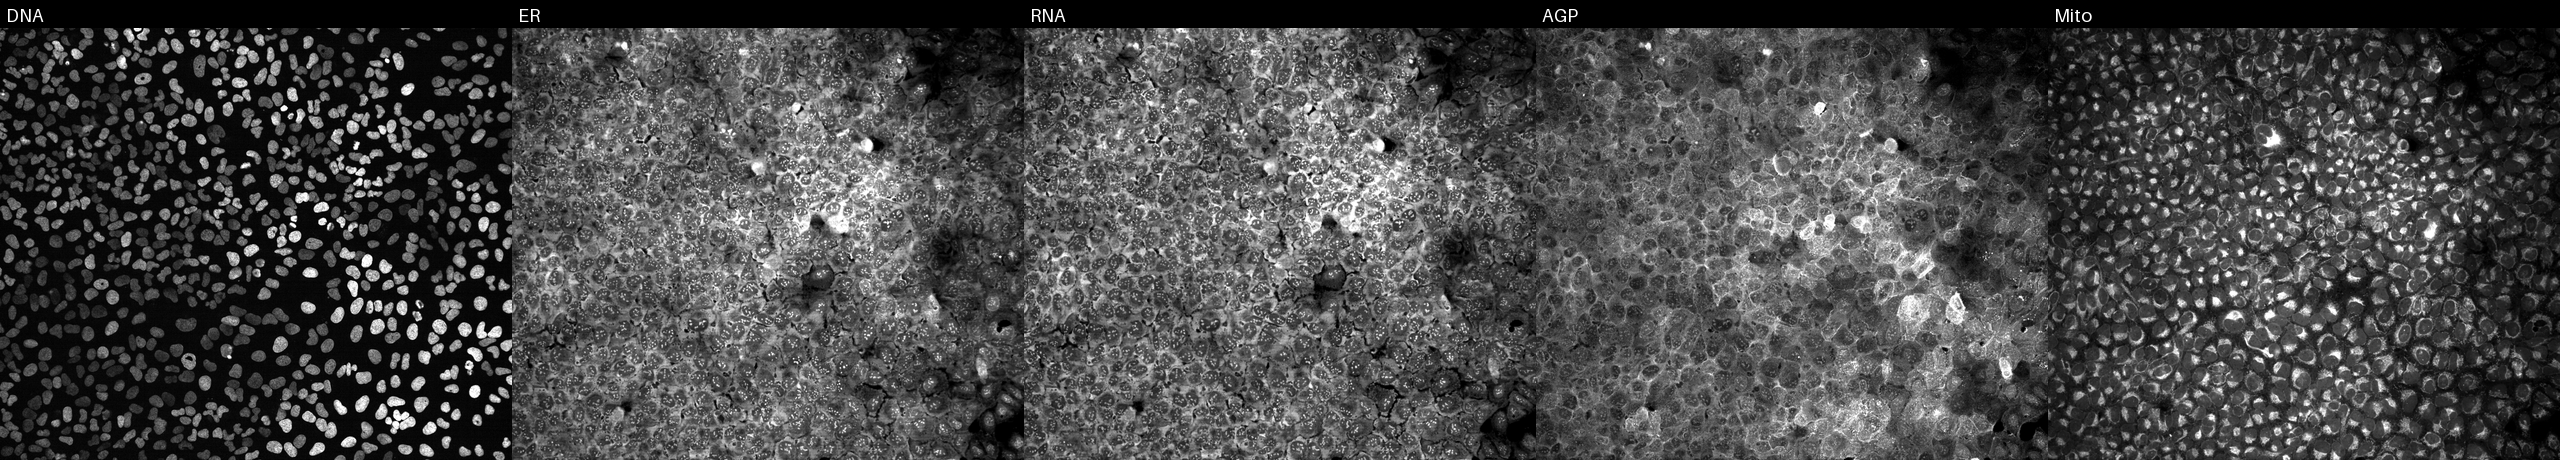
JUMP Cell Painting — CRISPR plate. U2OS cells exposed to DMSO alone as a negative control. The five panels, left to right, show DNA (nuclei); ER (endoplasmic reticulum); RNA (nucleoli and cytoplasmic RNA); AGP (actin cytoskeleton, Golgi, and plasma membrane); Mito (mitochondria). Source 13, plate CP-CC9-R4-04, well I02.